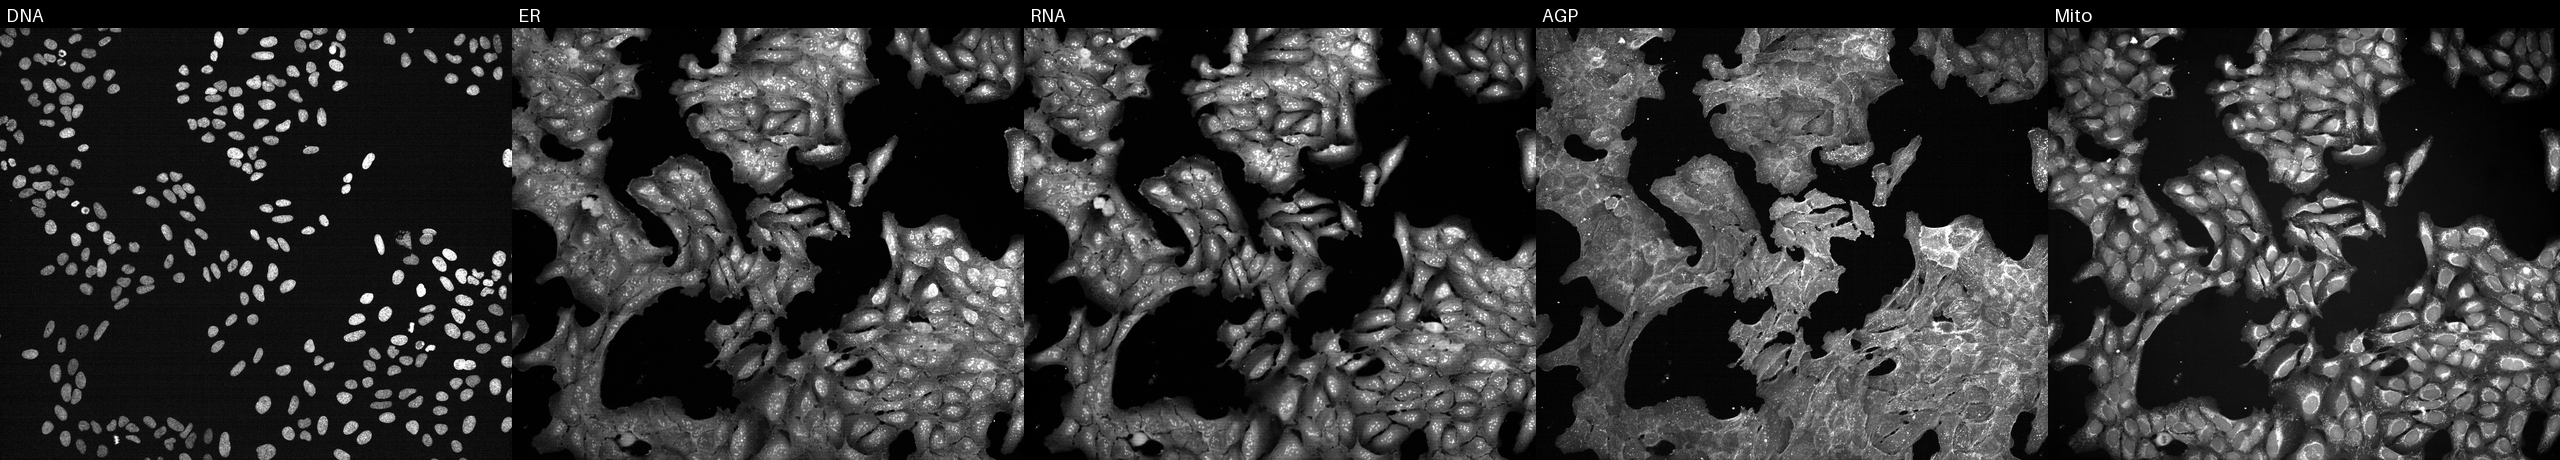
JUMP Cell Painting — TARGET2 plate. U2OS cells perturbed with a small-molecule compound (InChIKey QFWCYNPOPKQOKV-UHFFFAOYSA-N). Panels show, left to right, DNA (nuclei); ER (endoplasmic reticulum); RNA (nucleoli and cytoplasmic RNA); AGP (actin cytoskeleton, Golgi, and plasma membrane); Mito (mitochondria).